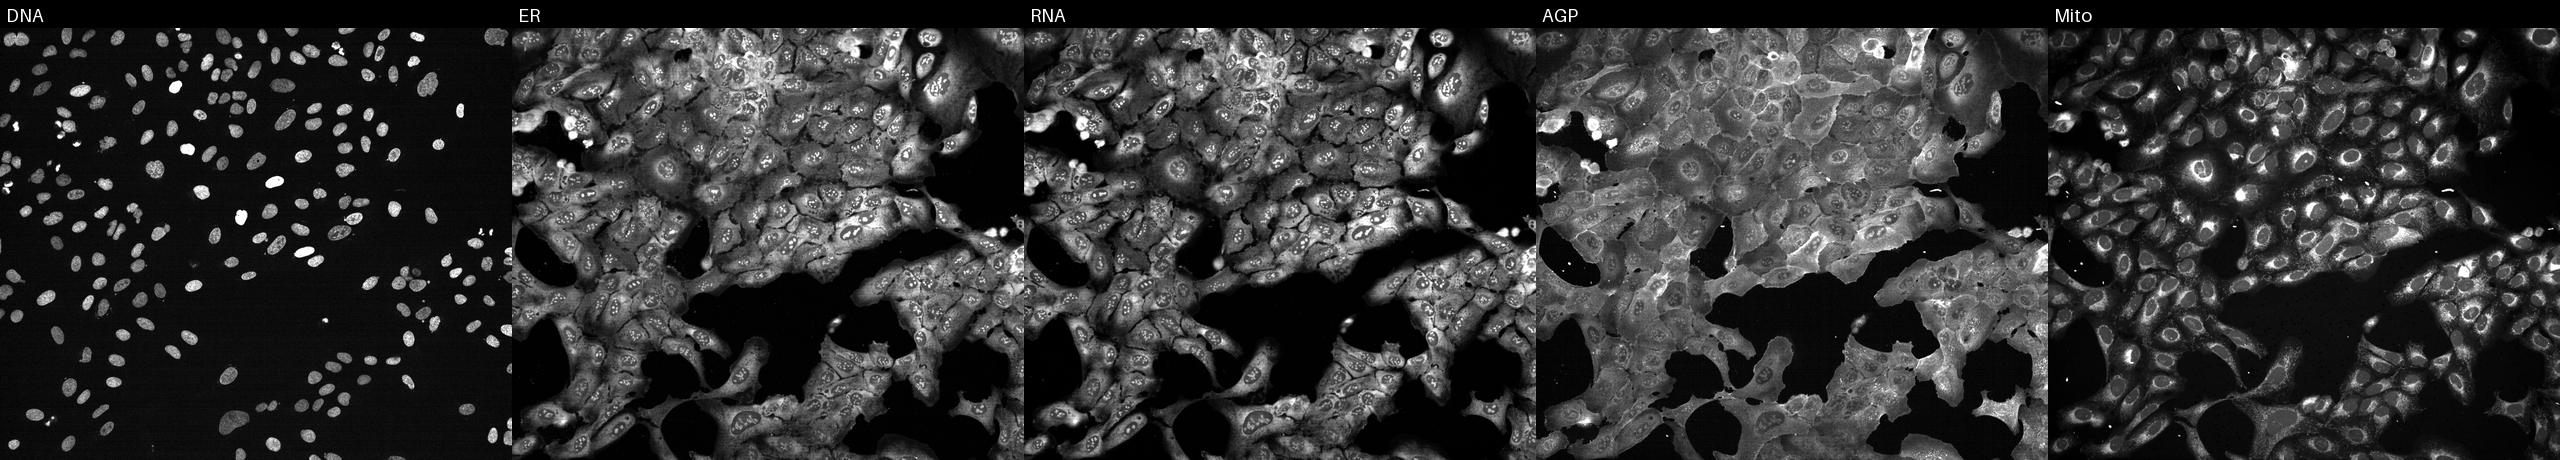
Panels show, left to right, DNA (nuclei); ER (endoplasmic reticulum); RNA (nucleoli and cytoplasmic RNA); AGP (actin cytoskeleton, Golgi, and plasma membrane); Mito (mitochondria). U2OS osteosarcoma cells CRISPR-edited to disrupt KIF5A. Cell Painting assay, JUMP-CP dataset.